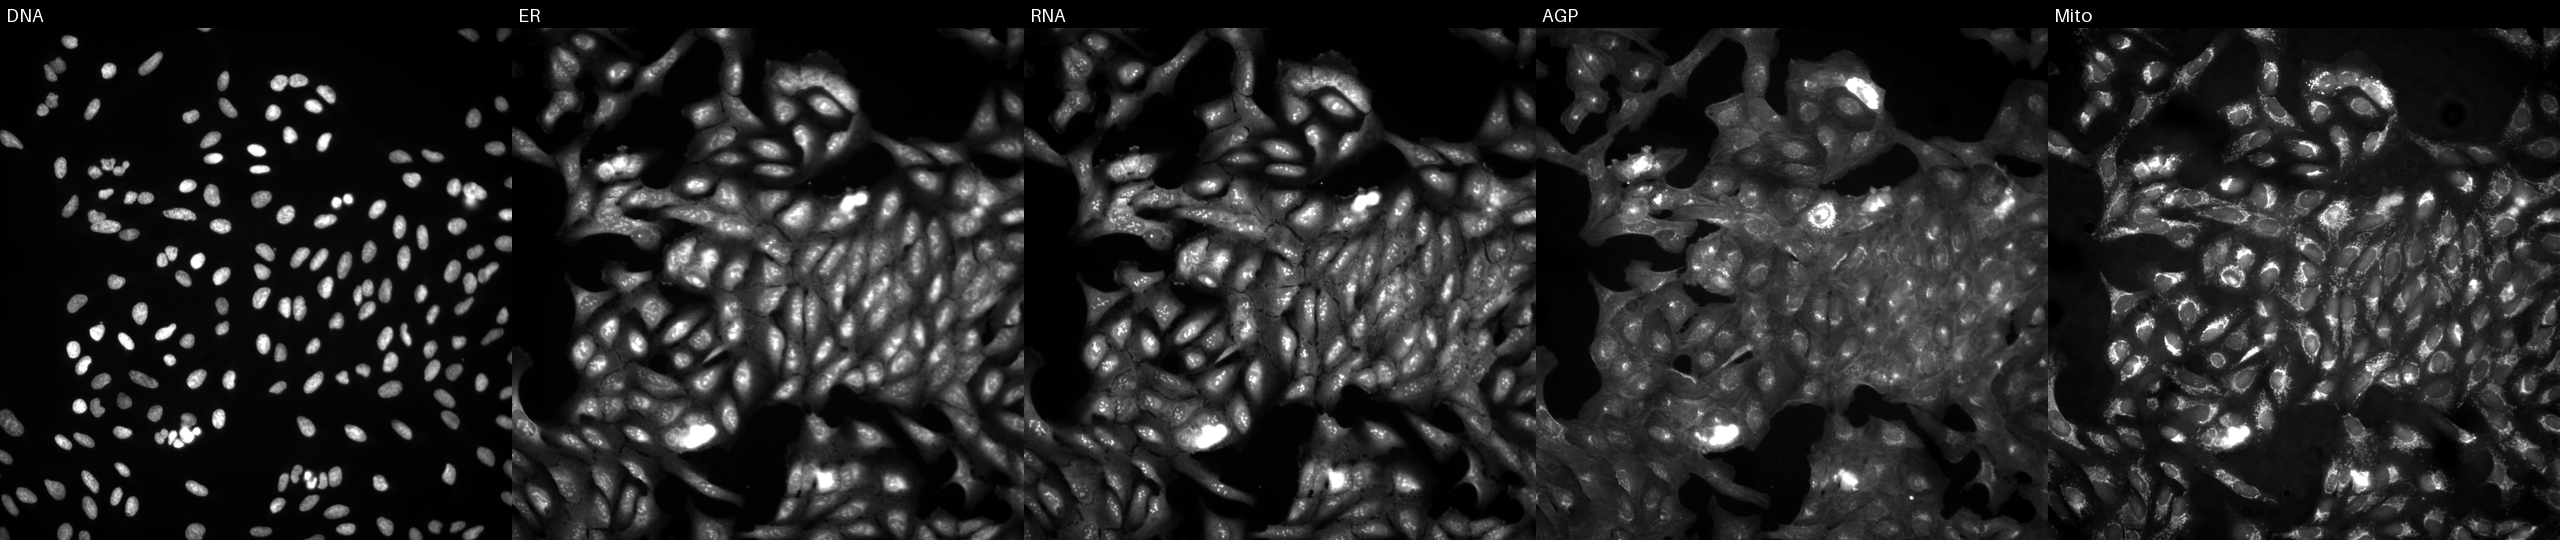
JUMP Cell Painting — ORF plate. U2OS cells in an empty control well (no perturbation) (JUMP id JCP2022_999999). From left to right: DNA (nuclei); ER (endoplasmic reticulum); RNA (nucleoli and cytoplasmic RNA); AGP (actin cytoskeleton, Golgi, and plasma membrane); Mito (mitochondria).